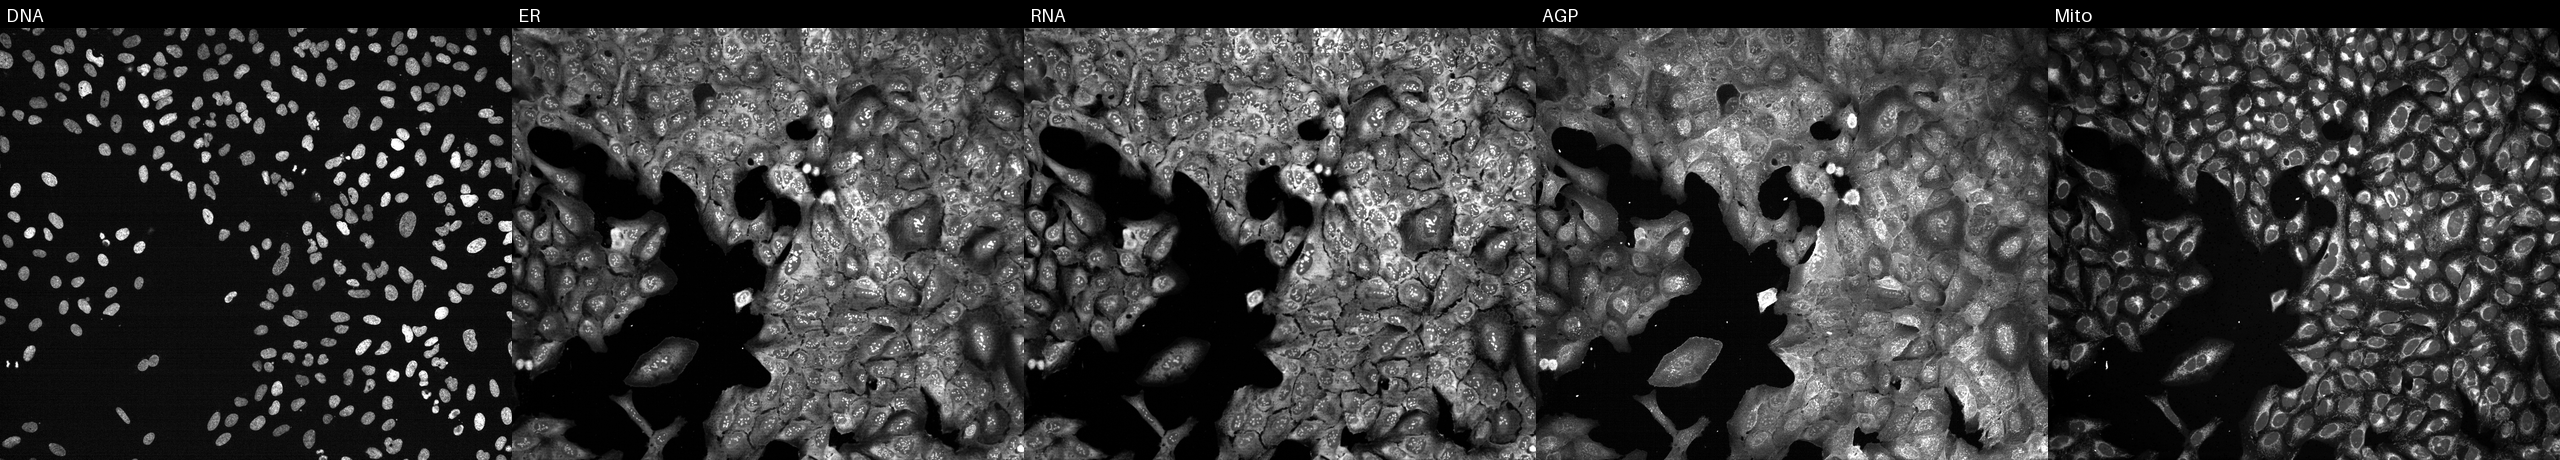
High-content fluorescence microscopy (Cell Painting). Cell line: U2OS. Perturbation: following CRISPR knockout of NECTIN3. The five panels, left to right, show DNA (nuclei); ER (endoplasmic reticulum); RNA (nucleoli and cytoplasmic RNA); AGP (actin cytoskeleton, Golgi, and plasma membrane); Mito (mitochondria).